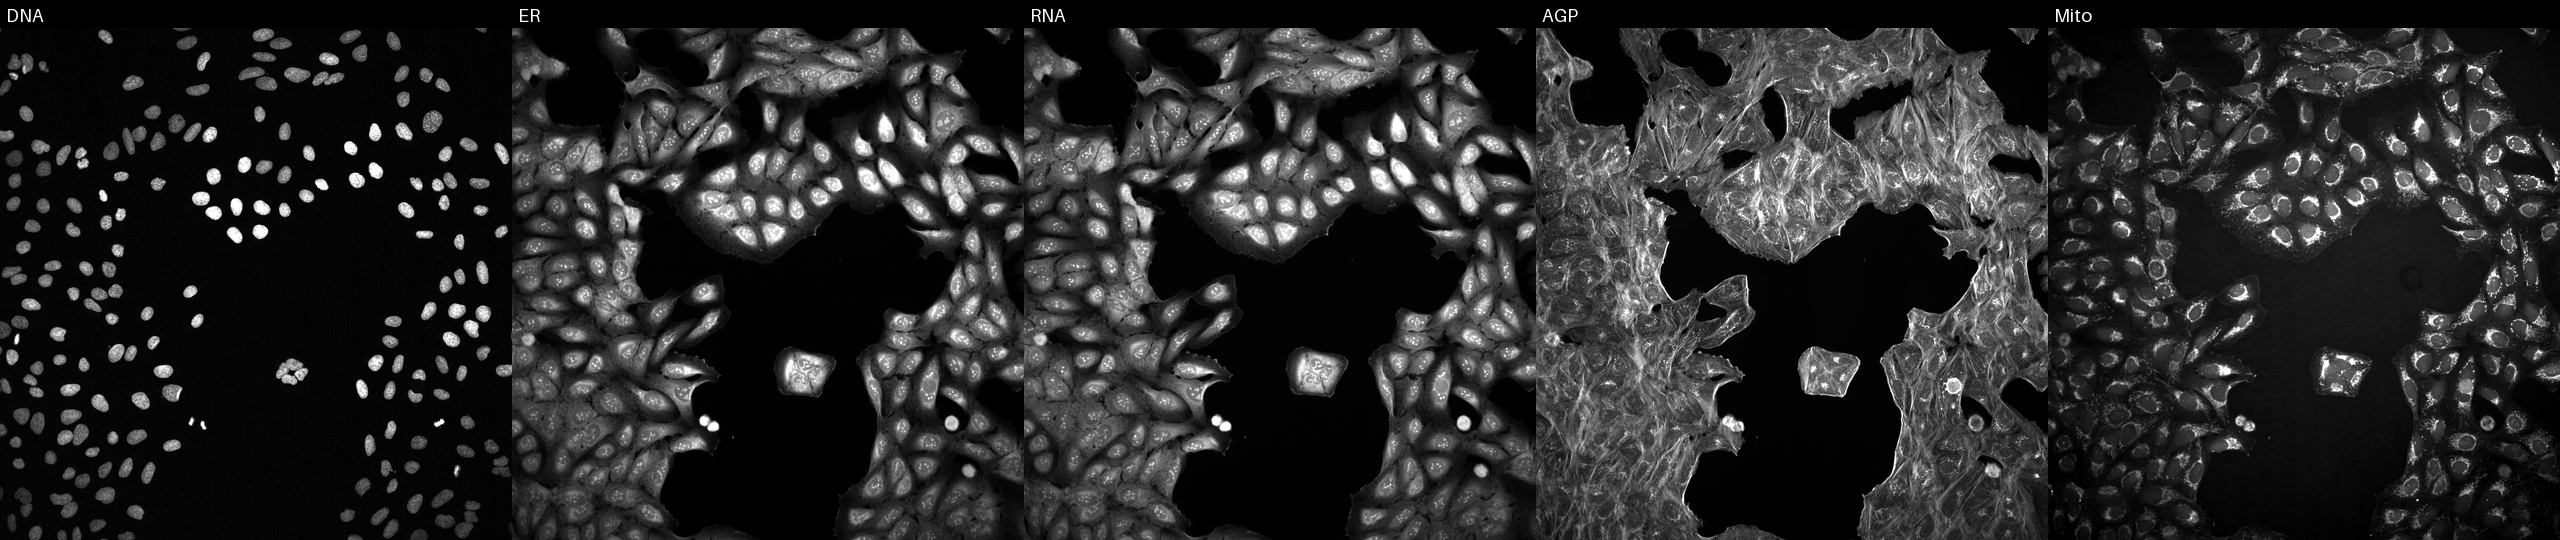
U2OS cells, Cell Painting assay, with an unidentified perturbation (not annotated in JUMP metadata). The five panels, left to right, show DNA, ER, RNA, AGP, and Mito. Each panel is percentile-stretched 16-bit fluorescence.